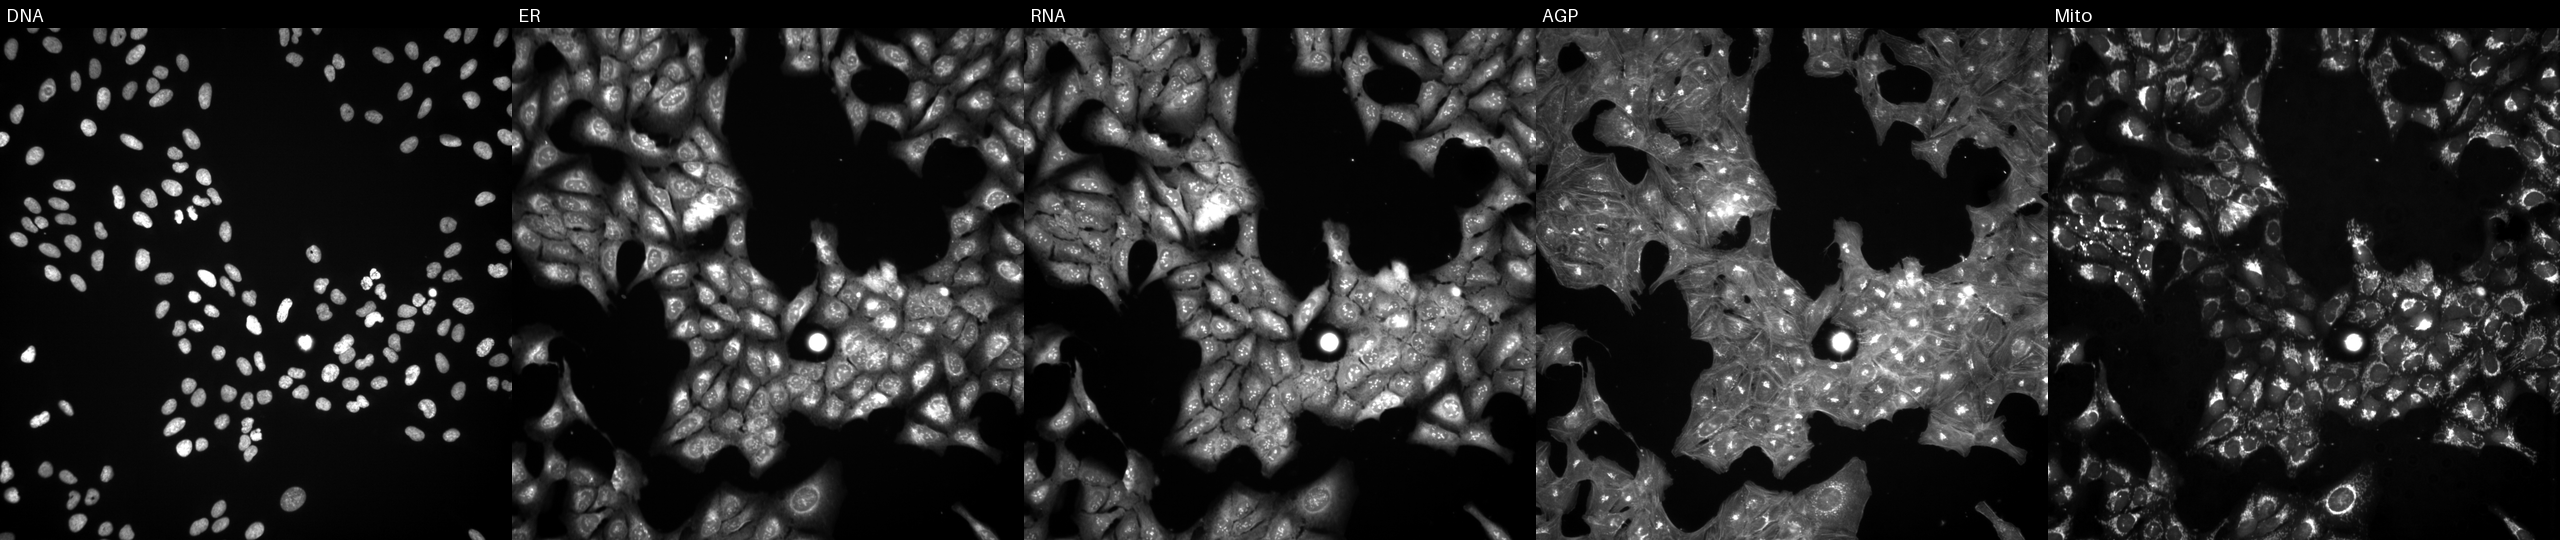
Five-channel Cell Painting image of U2OS cells treated with a small-molecule compound (InChIKey GSSLLLQYVBLLIN-UHFFFAOYSA-N). Channels (left→right): DNA (nuclei); ER (endoplasmic reticulum); RNA (nucleoli and cytoplasmic RNA); AGP (actin cytoskeleton, Golgi, and plasma membrane); Mito (mitochondria).